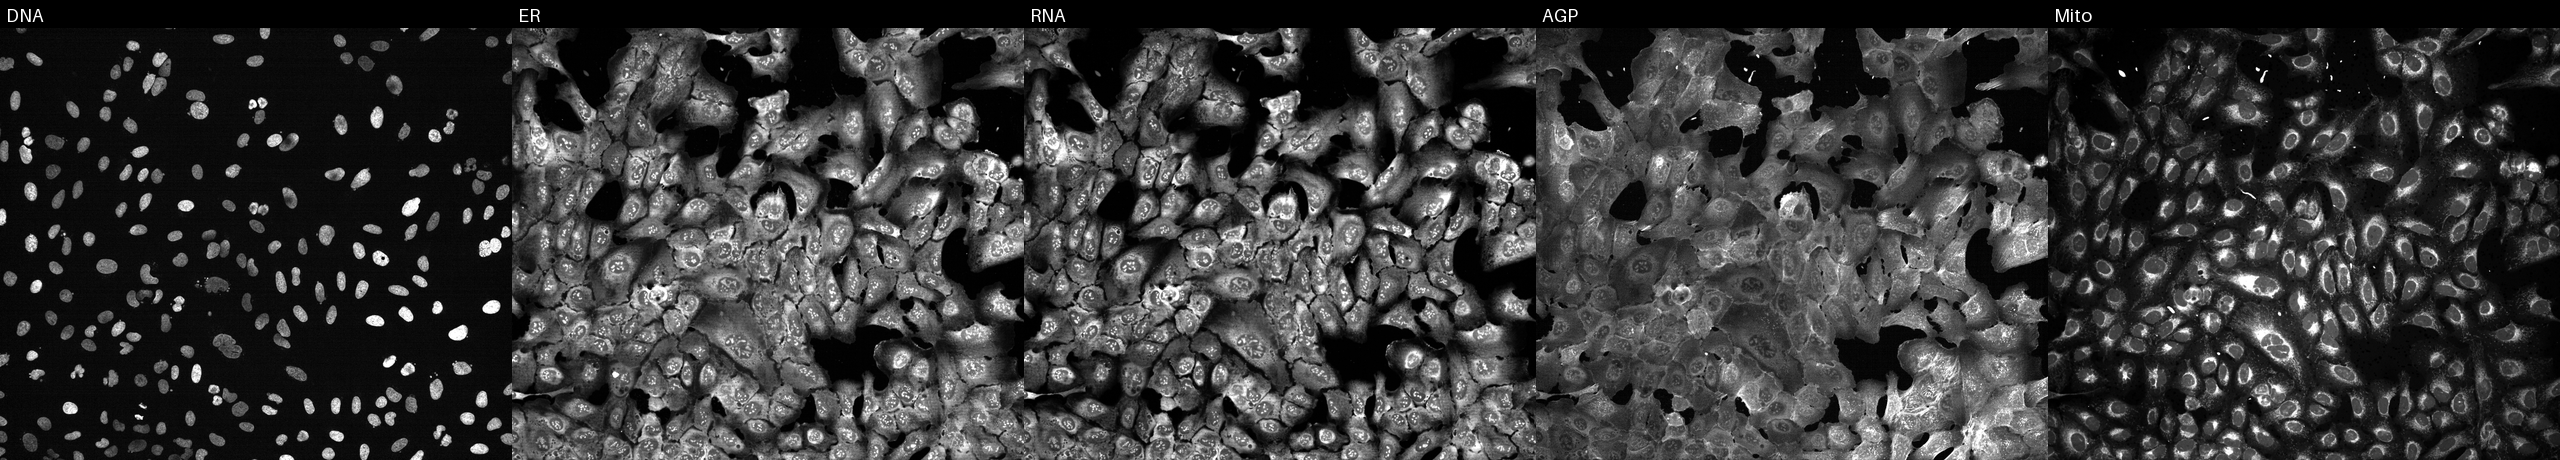
U2OS cells, Cell Painting assay, following CRISPR knockout of AHCY (JUMP id JCP2022_800327). Channels (left→right): DNA, ER, RNA, AGP, and Mito. Each panel is percentile-stretched 16-bit fluorescence. Source 13, plate CP-CC9-R2-01, well C11.